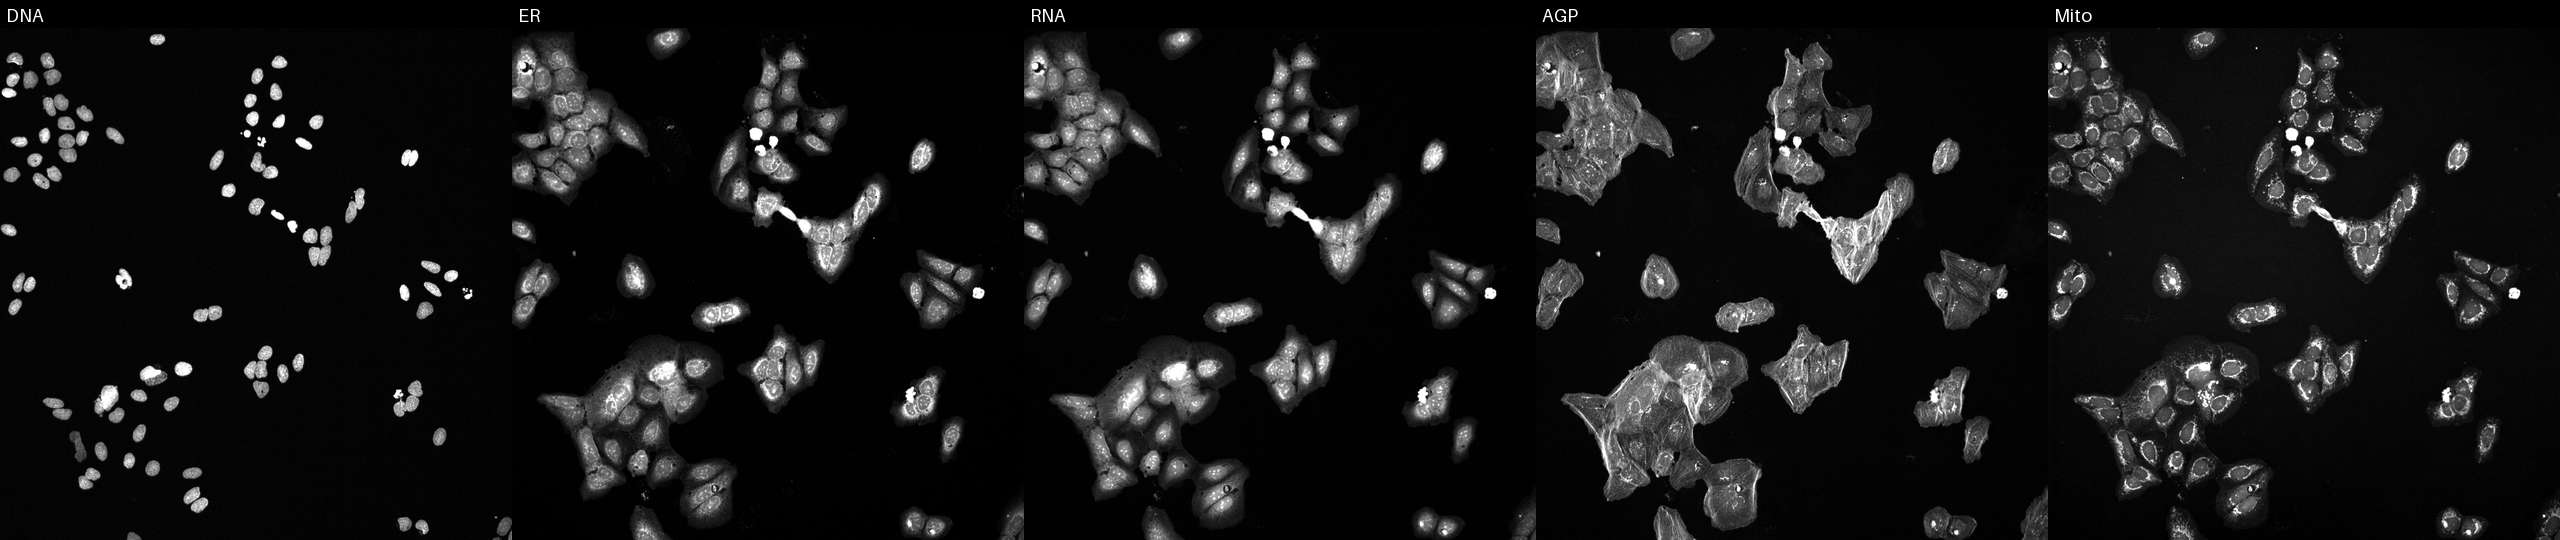
JUMP Cell Painting — TARGET2 plate. U2OS cells exposed to a small-molecule compound (JUMP id JCP2022_061654). From left to right: DNA, ER, RNA, AGP, and Mito.